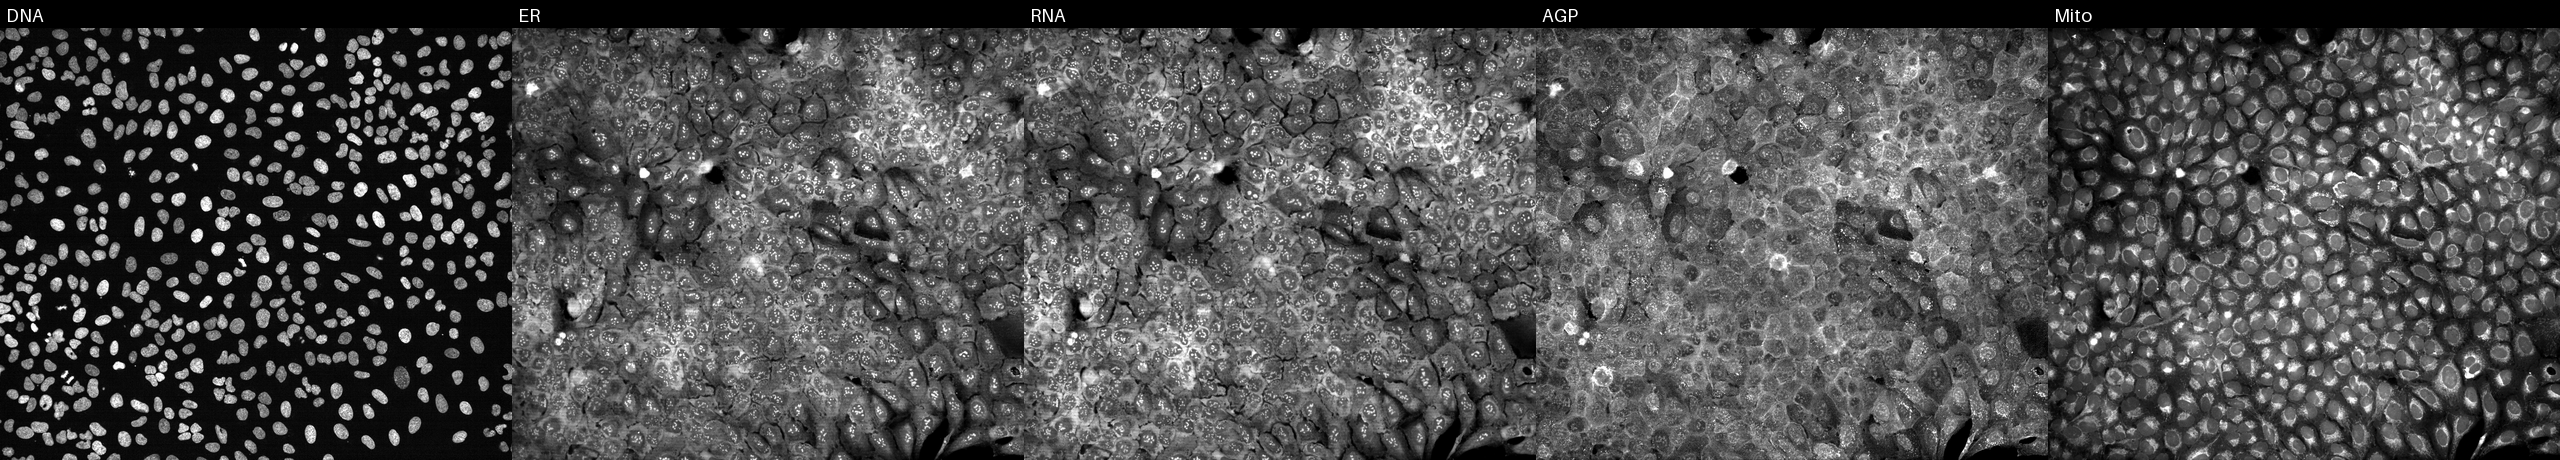
Five-channel Cell Painting image of U2OS cells with NUBP2 knocked out by CRISPR (JUMP id JCP2022_804739). Panels show, left to right, DNA, ER, RNA, AGP, and Mito. Source 13, plate CP-CC9-R5-01, well G12.